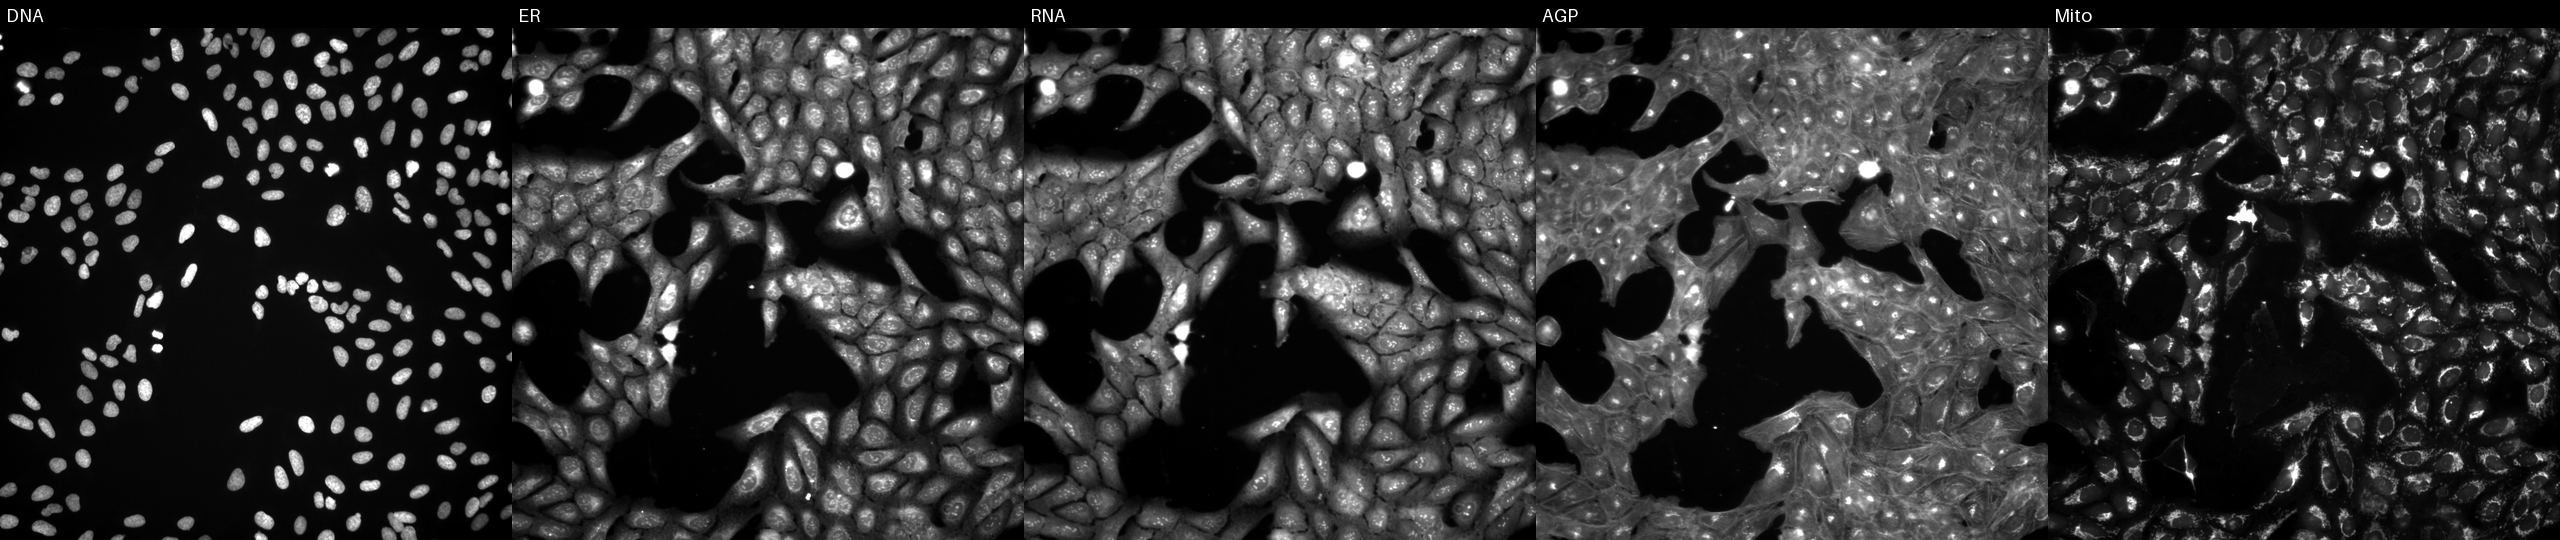
High-content fluorescence microscopy (Cell Painting). Cell line: U2OS. Perturbation: perturbed with a small-molecule compound. From left to right: Hoechst 33342, concanavalin A, SYTO 14, phalloidin and WGA, MitoTracker.